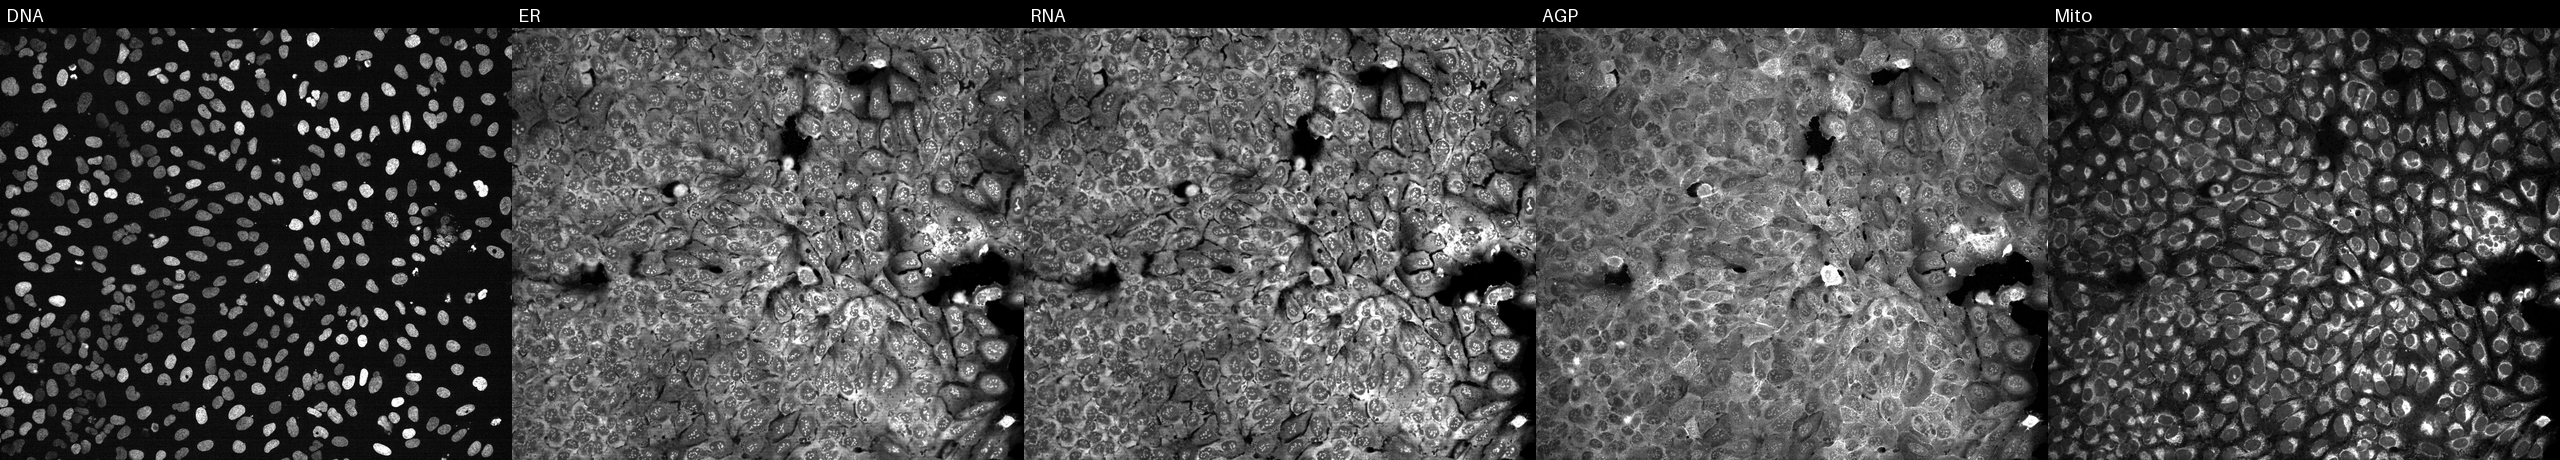
This image strip shows the five Cell Painting channels for a single field of U2OS cells with SLC38A3 knocked out by CRISPR. Panels show, left to right, DNA (nuclei); ER (endoplasmic reticulum); RNA (nucleoli and cytoplasmic RNA); AGP (actin cytoskeleton, Golgi, and plasma membrane); Mito (mitochondria).